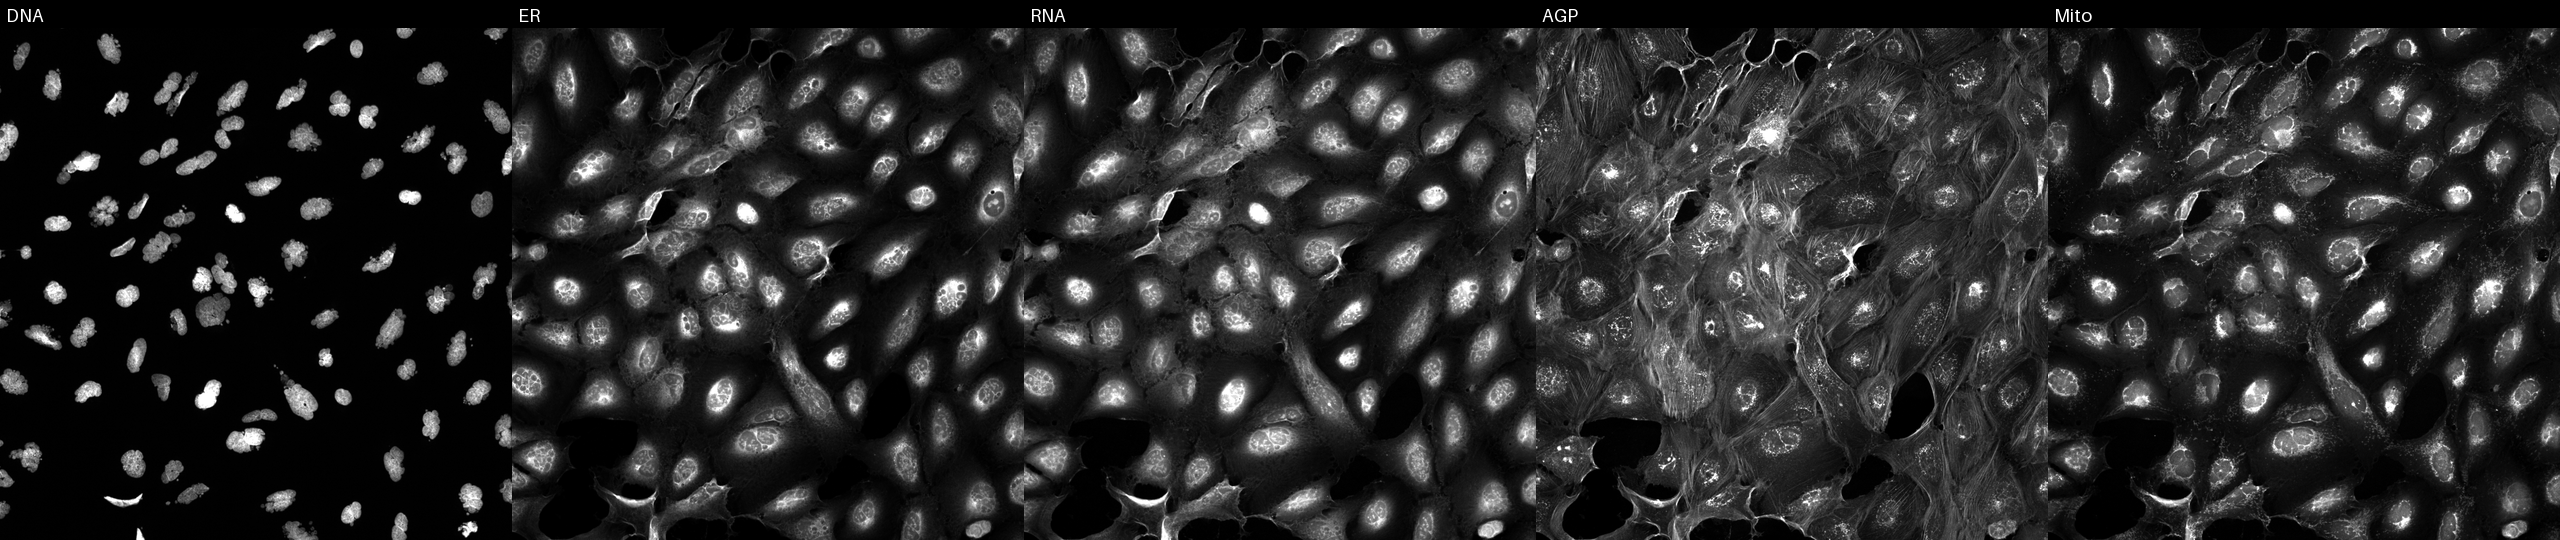
JUMP Cell Painting — TARGET2 plate. U2OS cells treated with a small-molecule compound (InChIKey QTBWCSQGBMPECM-UHFFFAOYSA-N). From left to right: Hoechst 33342, concanavalin A, SYTO 14, phalloidin and WGA, MitoTracker.